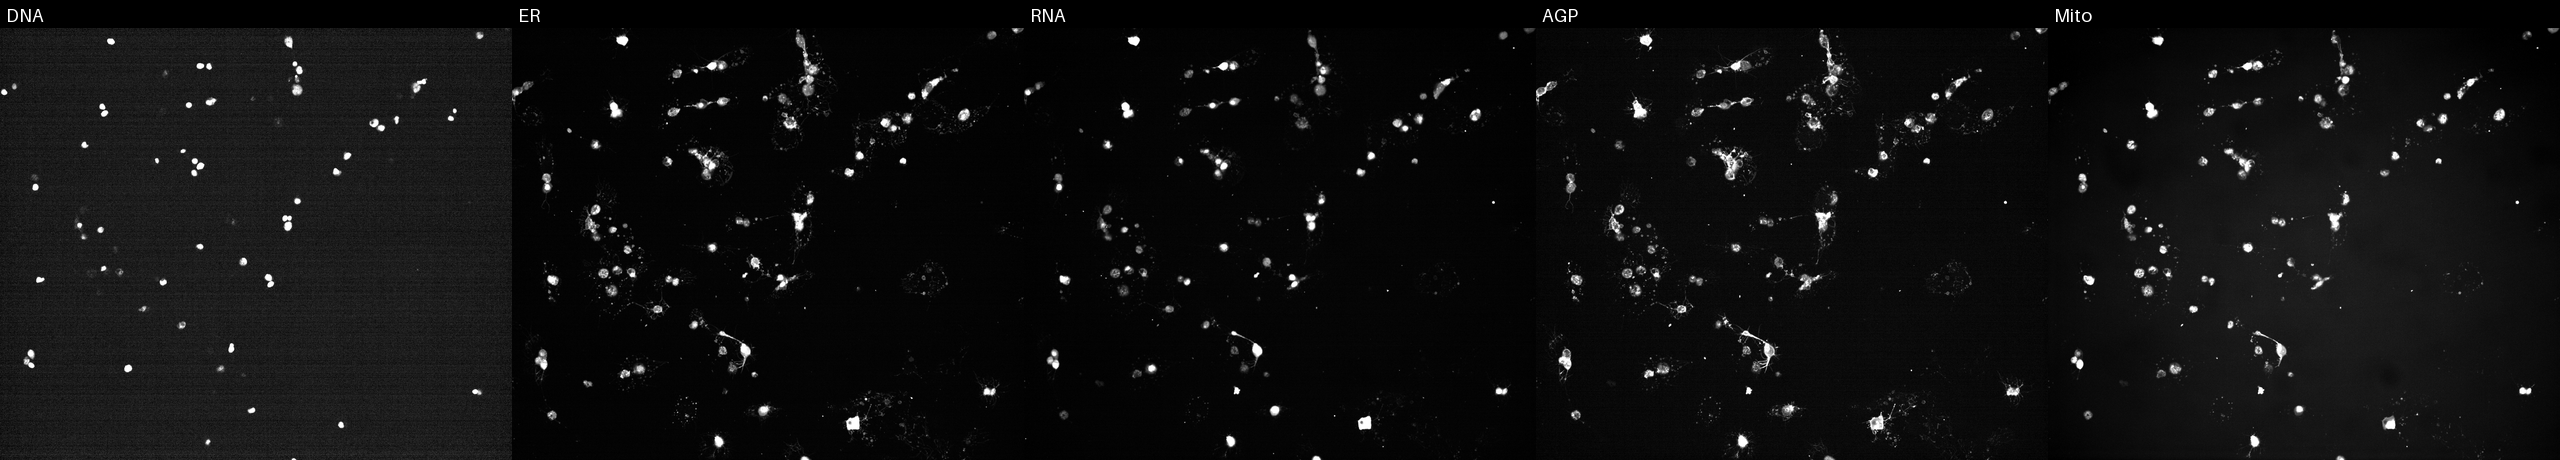
This image strip shows the five Cell Painting channels for a single field of U2OS cells treated with a small-molecule compound (InChIKey IAYGCINLNONXHY-UHFFFAOYSA-N). Panels show, left to right, DNA (nuclei); ER (endoplasmic reticulum); RNA (nucleoli and cytoplasmic RNA); AGP (actin cytoskeleton, Golgi, and plasma membrane); Mito (mitochondria). Source 7, plate CP3-SC1-25, well D11.